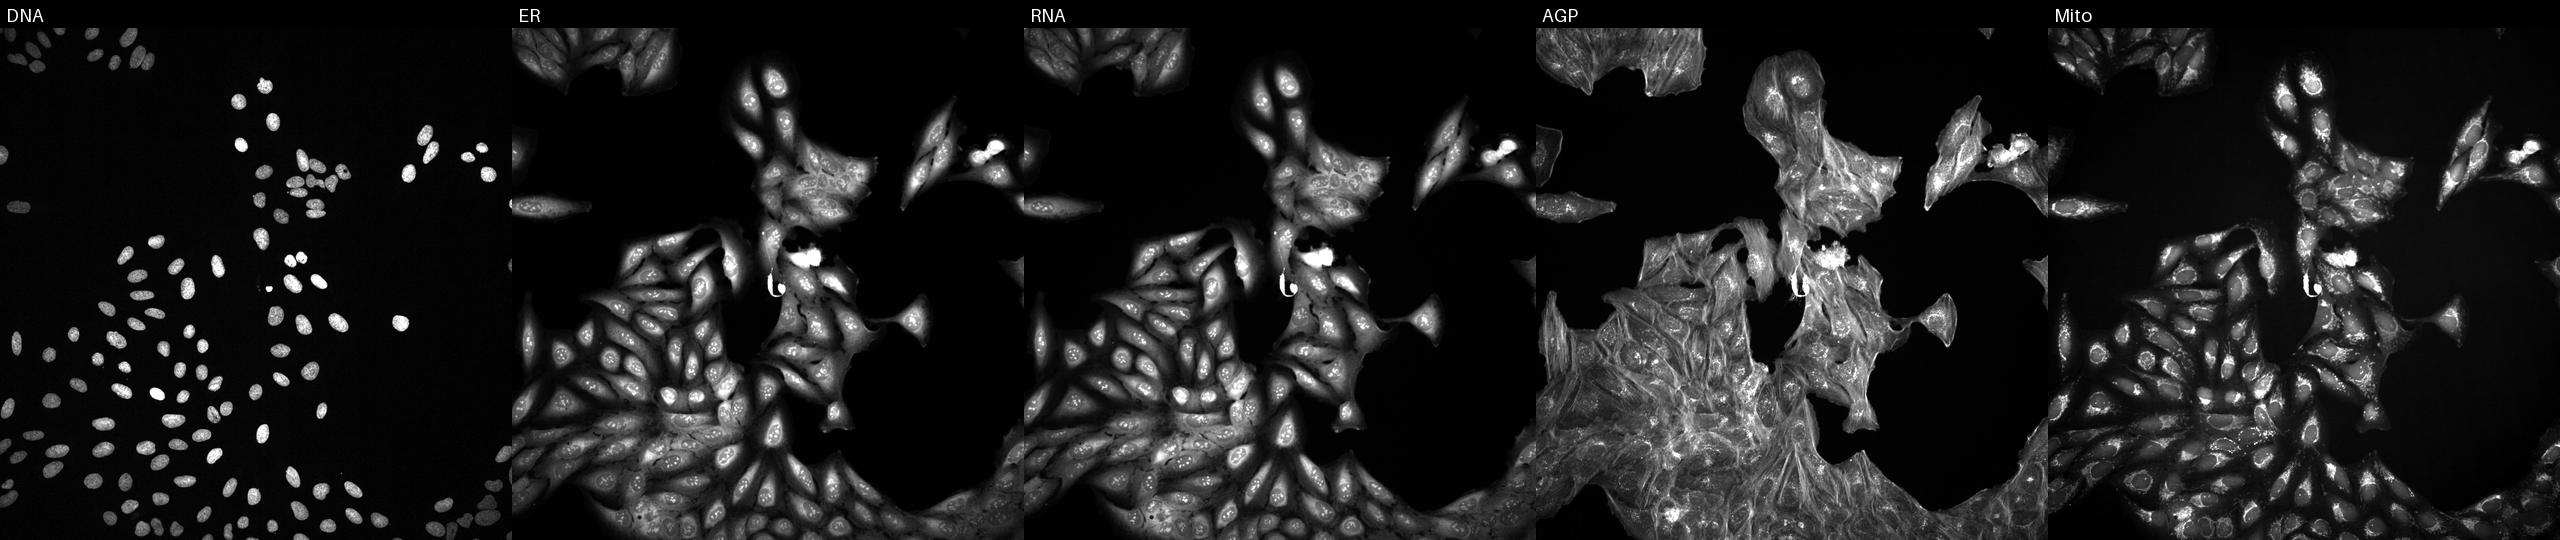
JUMP Cell Painting — TARGET2 plate. U2OS cells perturbed with a small-molecule compound (InChIKey HJYYPODYNSCCOU-UHFFFAOYSA-N). Panels show, left to right, DNA, ER, RNA, AGP, and Mito.